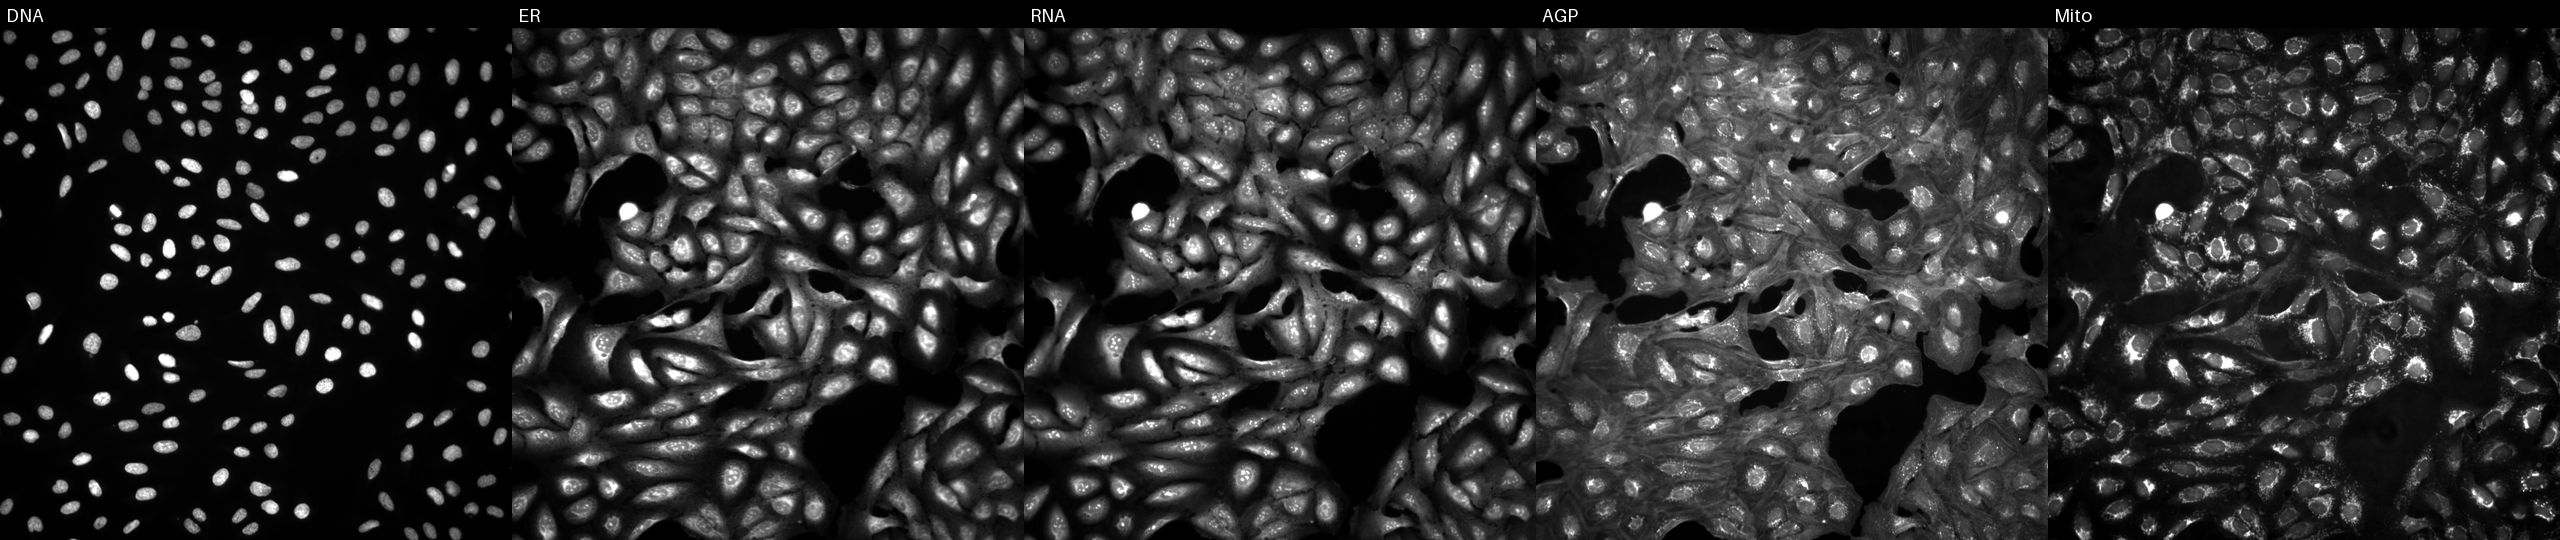
JUMP Cell Painting — ORF plate. U2OS cells in an empty control well (no perturbation). Panels show, left to right, DNA, ER, RNA, AGP, and Mito.